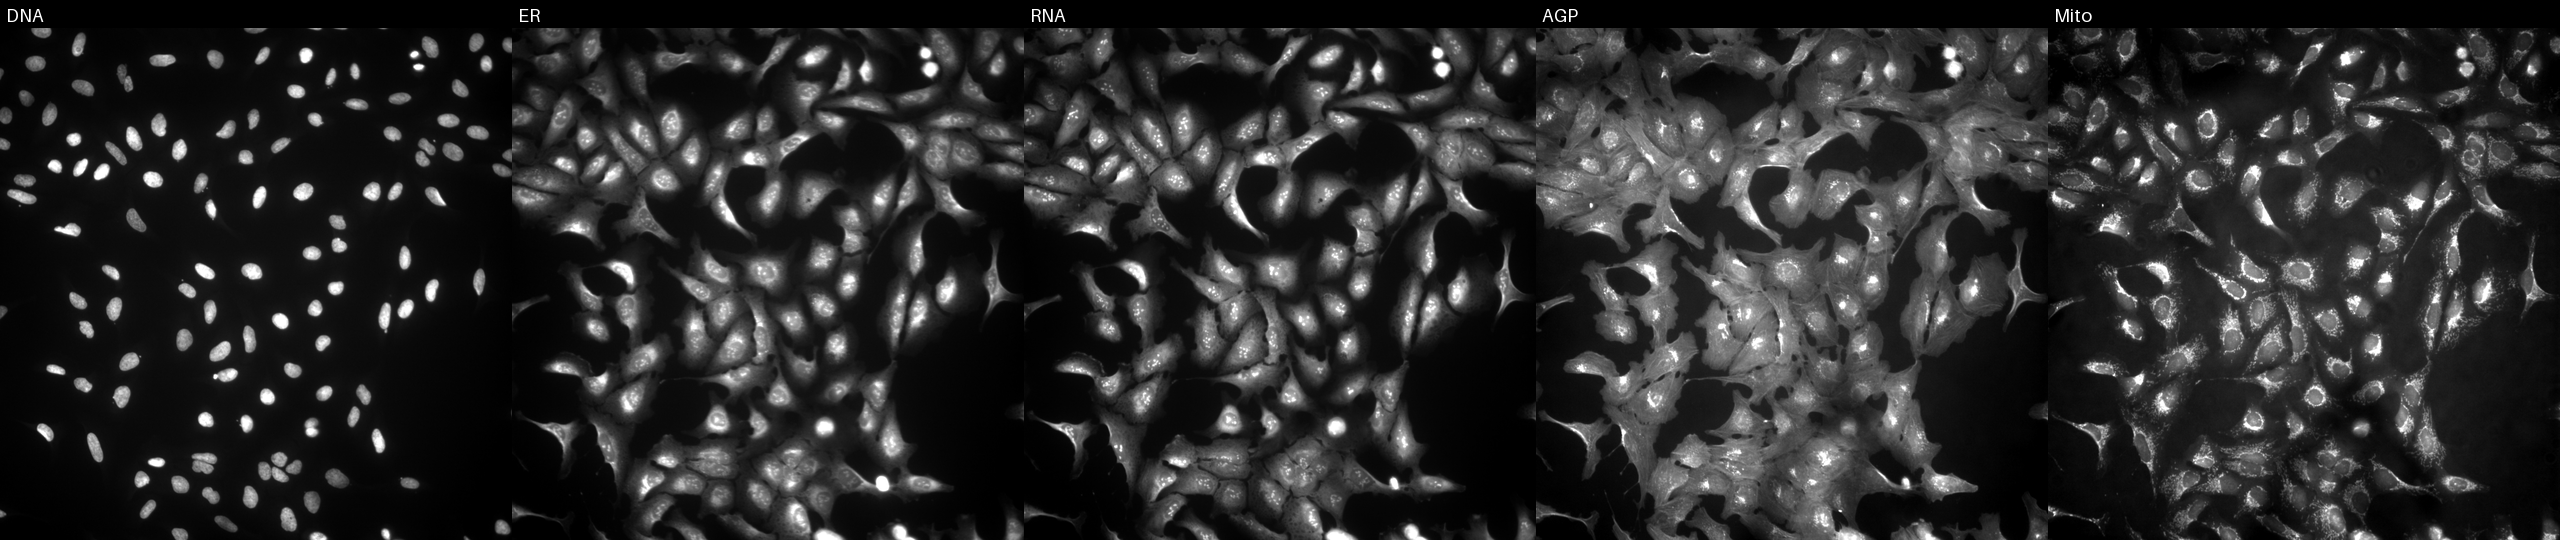
Five-channel Cell Painting image of U2OS cells with CALR overexpressed (ORF). The five panels, left to right, show Hoechst 33342, concanavalin A, SYTO 14, phalloidin and WGA, MitoTracker.